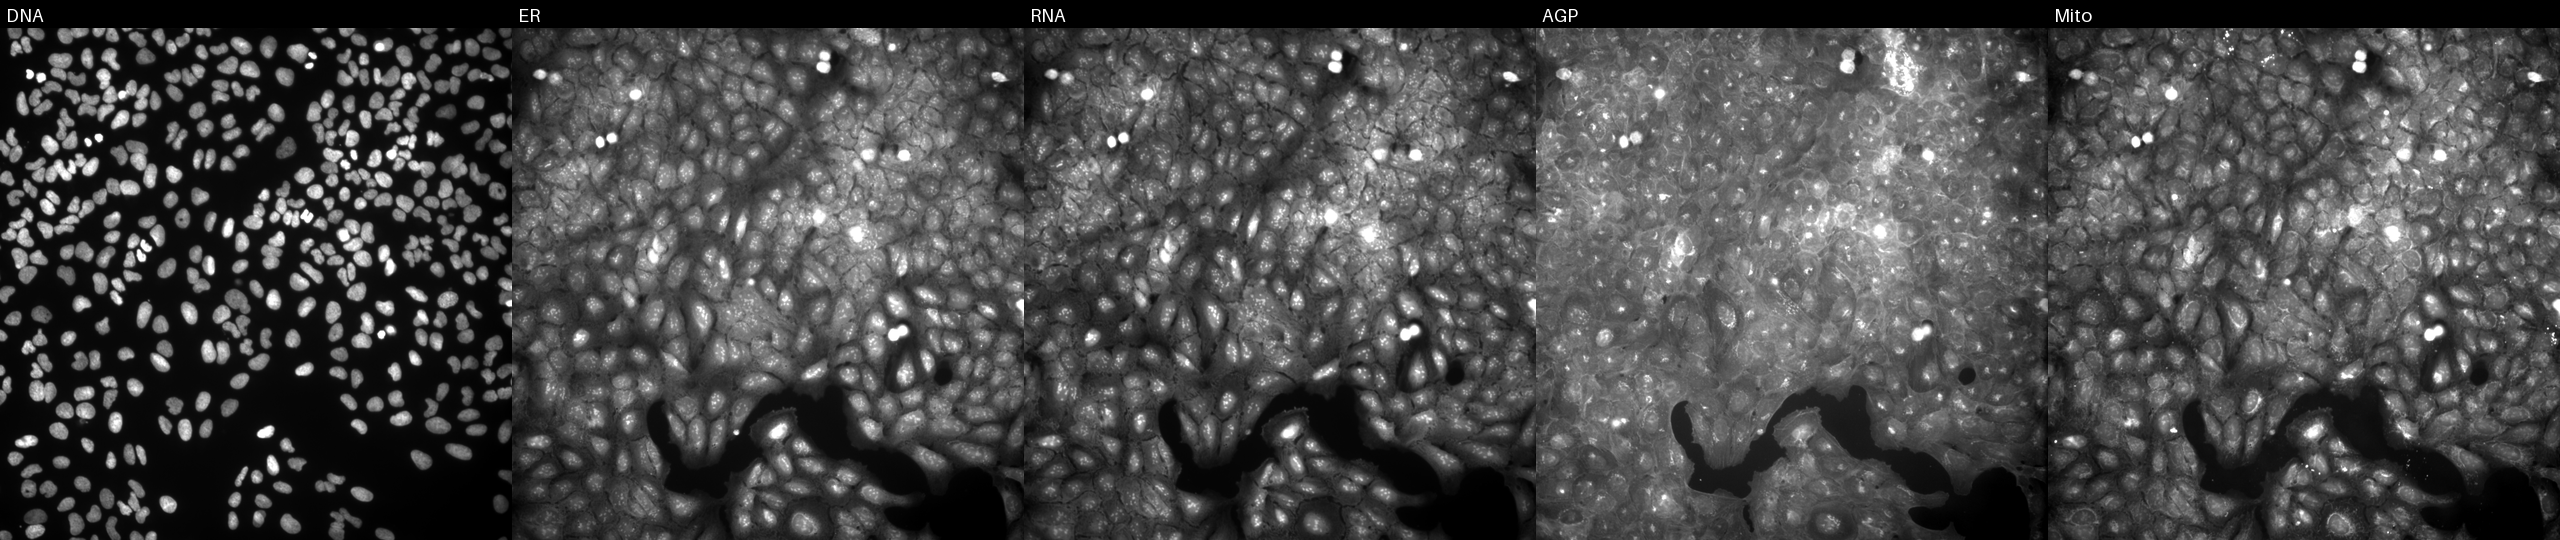
Five-channel Cell Painting image of U2OS cells treated with a small-molecule compound [SMILES: COc1cccc2cc(-c3nc4ccccc4o3)c(=O)oc12] (JUMP id JCP2022_109271). Panels show, left to right, Hoechst 33342, concanavalin A, SYTO 14, phalloidin and WGA, MitoTracker.